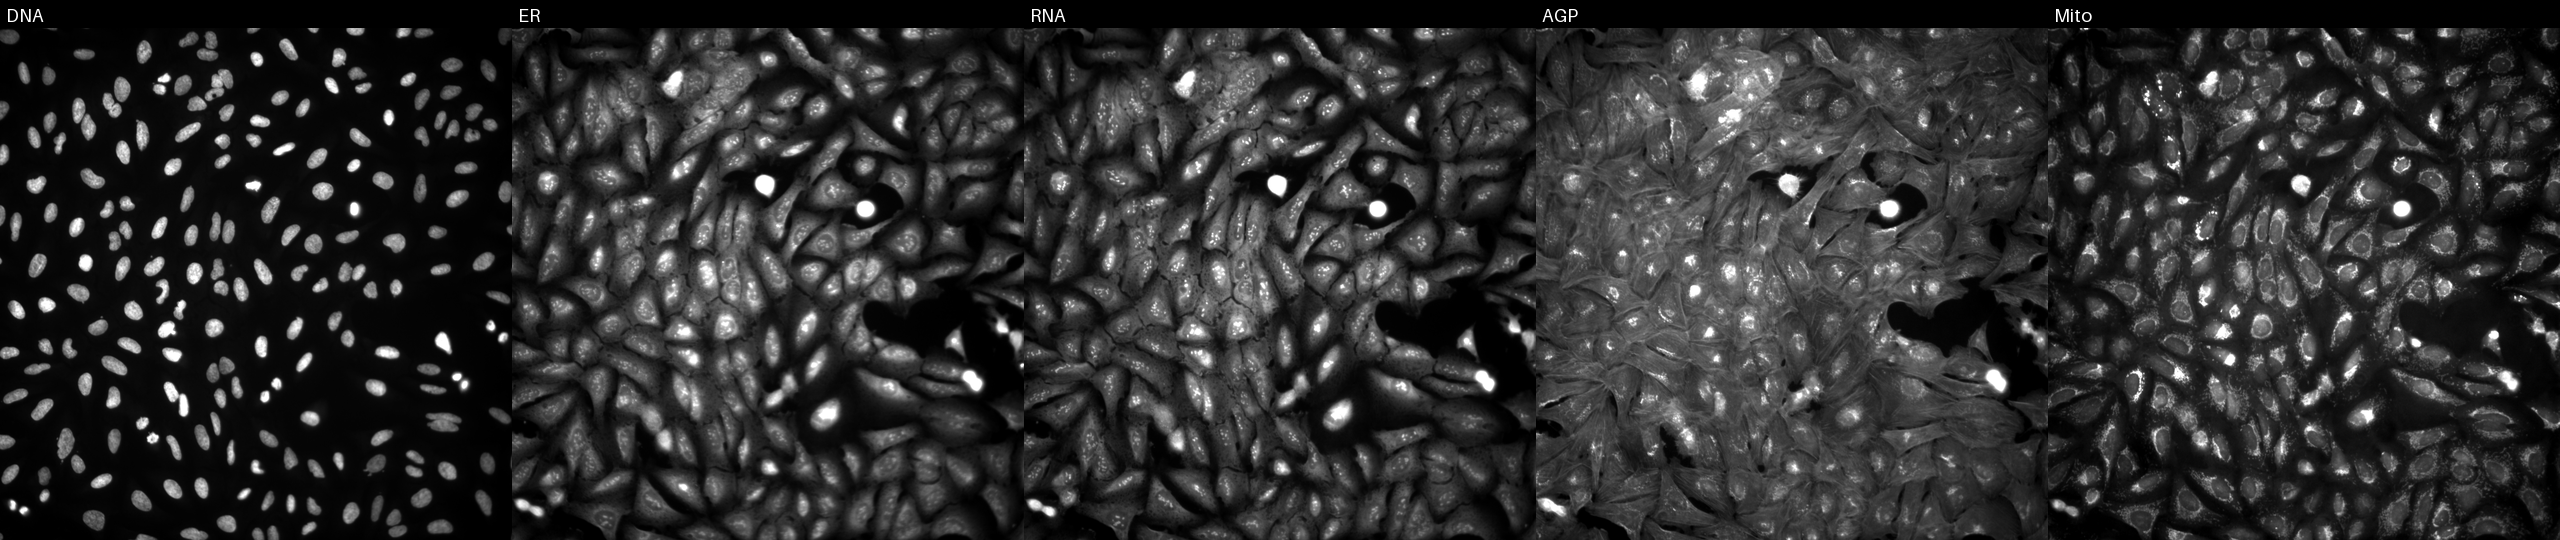
U2OS cells, Cell Painting assay, overexpressing C2orf88 via ORF transduction (JUMP id JCP2022_908570). The five panels, left to right, show DNA (nuclei); ER (endoplasmic reticulum); RNA (nucleoli and cytoplasmic RNA); AGP (actin cytoskeleton, Golgi, and plasma membrane); Mito (mitochondria). Each panel is percentile-stretched 16-bit fluorescence. Source 4, plate BR00124784, well A16.